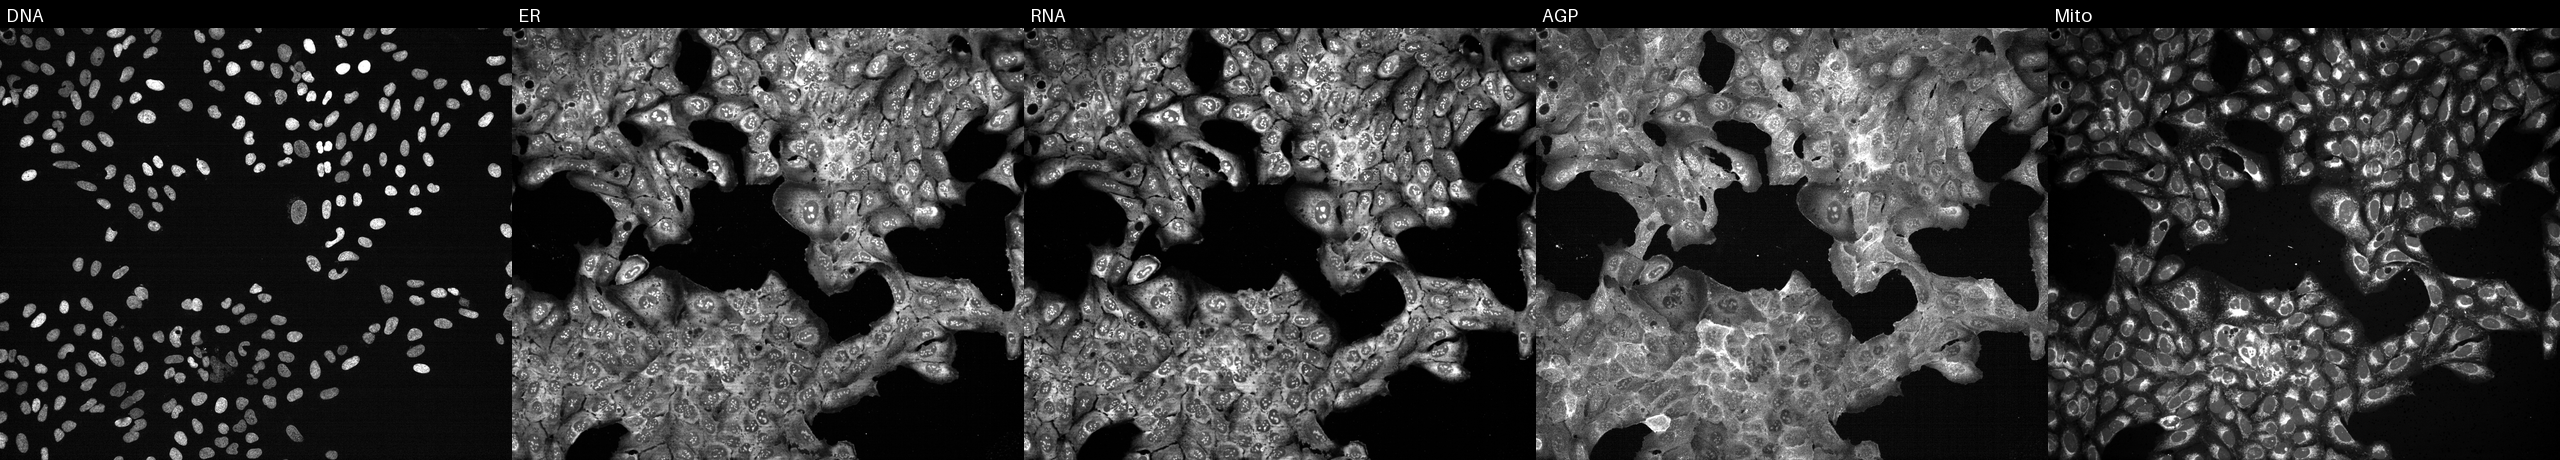
High-content fluorescence microscopy (Cell Painting). Cell line: U2OS. Perturbation: CRISPR-edited to disrupt CYP4F11. Panels show, left to right, Hoechst 33342, concanavalin A, SYTO 14, phalloidin and WGA, MitoTracker. Source 13, plate CP-CC9-R2-02, well I13.